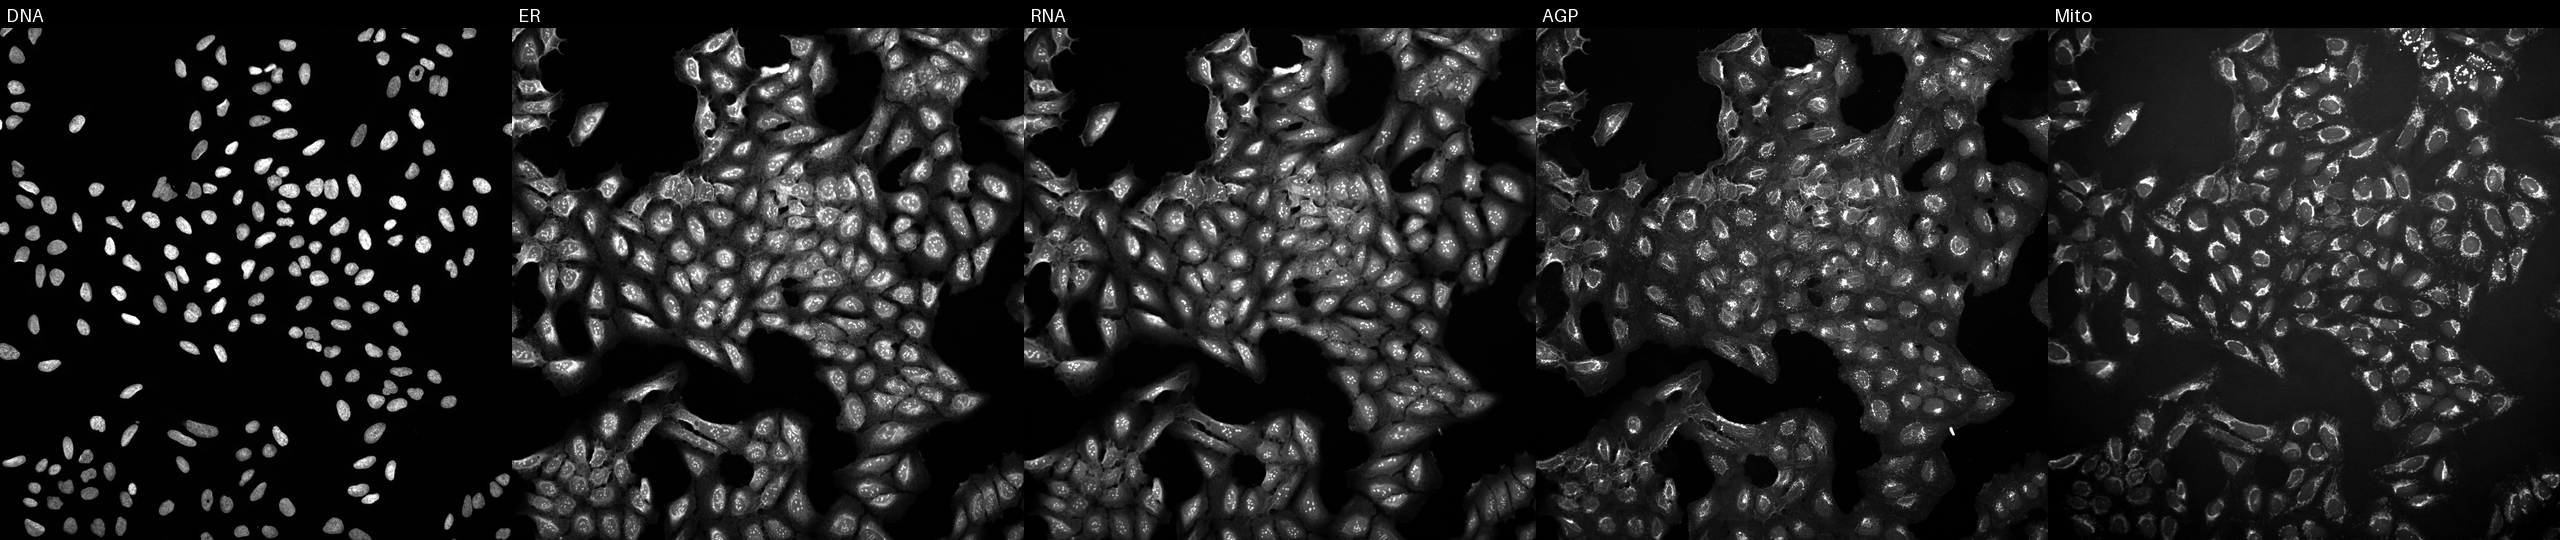
High-content fluorescence microscopy (Cell Painting). Cell line: U2OS. Perturbation: treated with DMSO vehicle only (negative control) (JUMP id JCP2022_033924). The five panels, left to right, show DNA (nuclei); ER (endoplasmic reticulum); RNA (nucleoli and cytoplasmic RNA); AGP (actin cytoskeleton, Golgi, and plasma membrane); Mito (mitochondria). Source 10, plate Dest210803-153958, well H06.